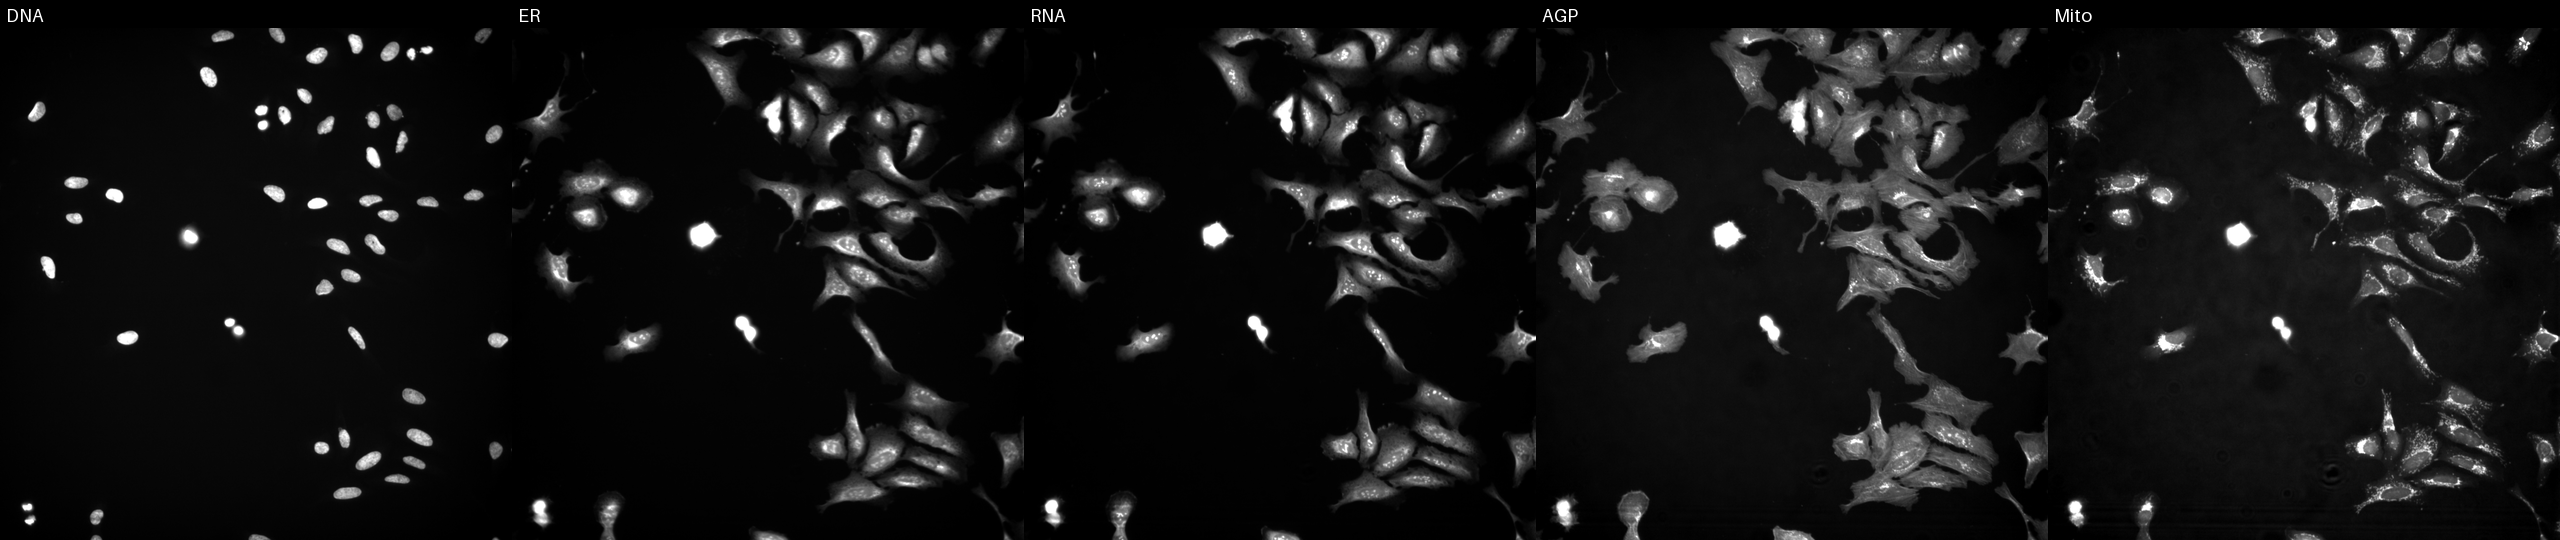
JUMP Cell Painting — ORF plate. U2OS cells transduced with an ORF construct for TPD52L3 (JUMP id JCP2022_914215). Panels show, left to right, DNA (nuclei); ER (endoplasmic reticulum); RNA (nucleoli and cytoplasmic RNA); AGP (actin cytoskeleton, Golgi, and plasma membrane); Mito (mitochondria).